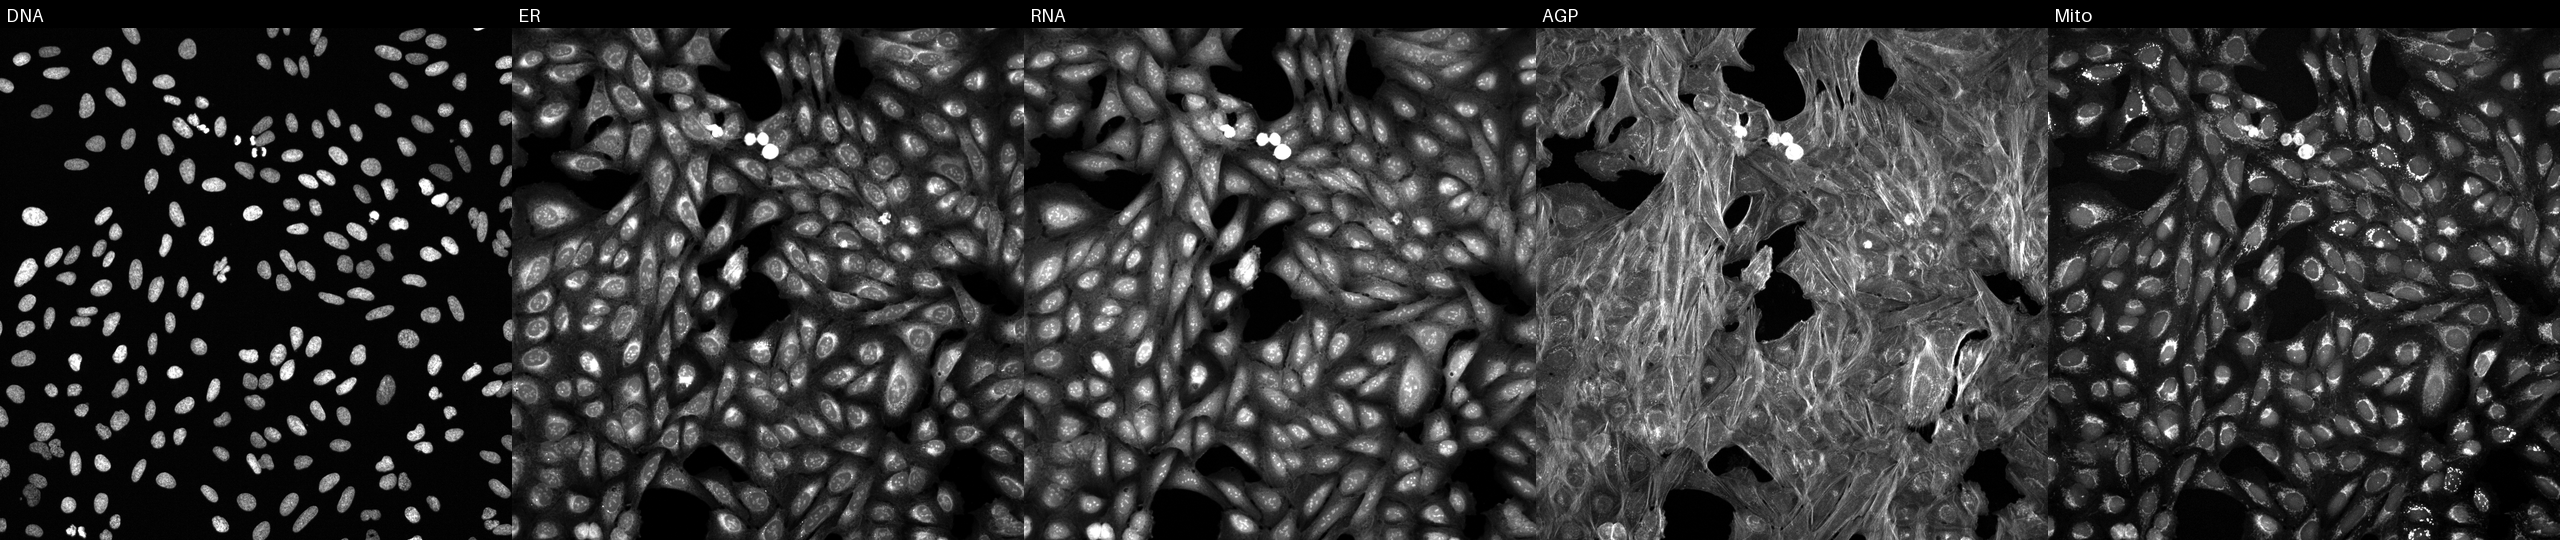
High-content fluorescence microscopy (Cell Painting). Cell line: U2OS. Perturbation: exposed to a small-molecule compound (InChIKey VUIRVWPJNKZOSS-UHFFFAOYSA-N). The five panels, left to right, show DNA, ER, RNA, AGP, and Mito.